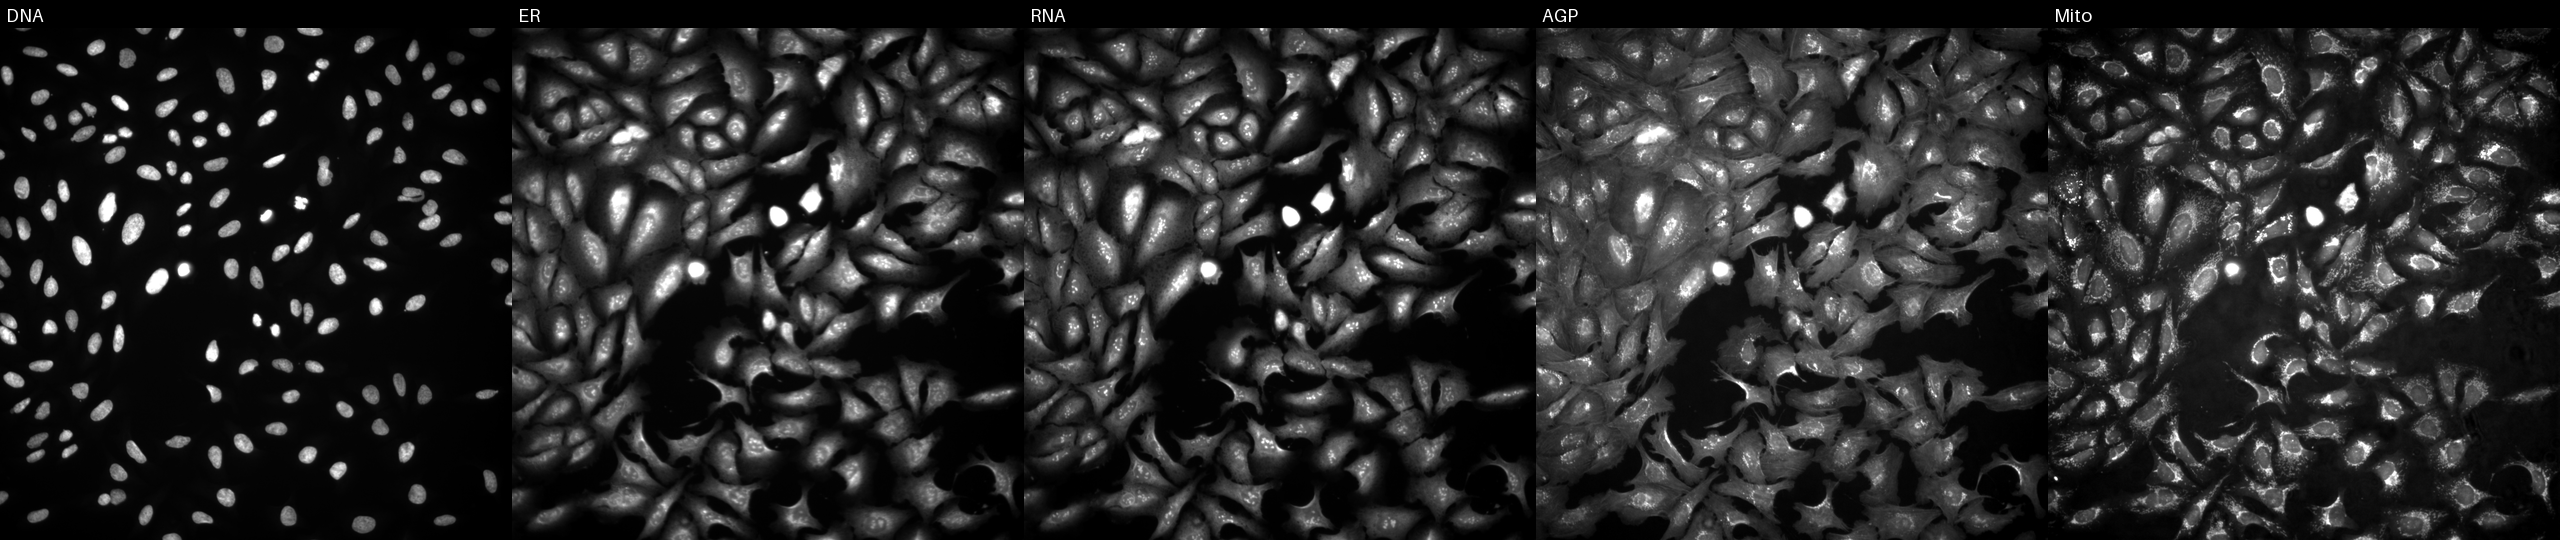
The five panels, left to right, show DNA (nuclei); ER (endoplasmic reticulum); RNA (nucleoli and cytoplasmic RNA); AGP (actin cytoskeleton, Golgi, and plasma membrane); Mito (mitochondria). U2OS osteosarcoma cells with MGC40069 overexpressed (ORF). Cell Painting assay, JUMP-CP dataset.